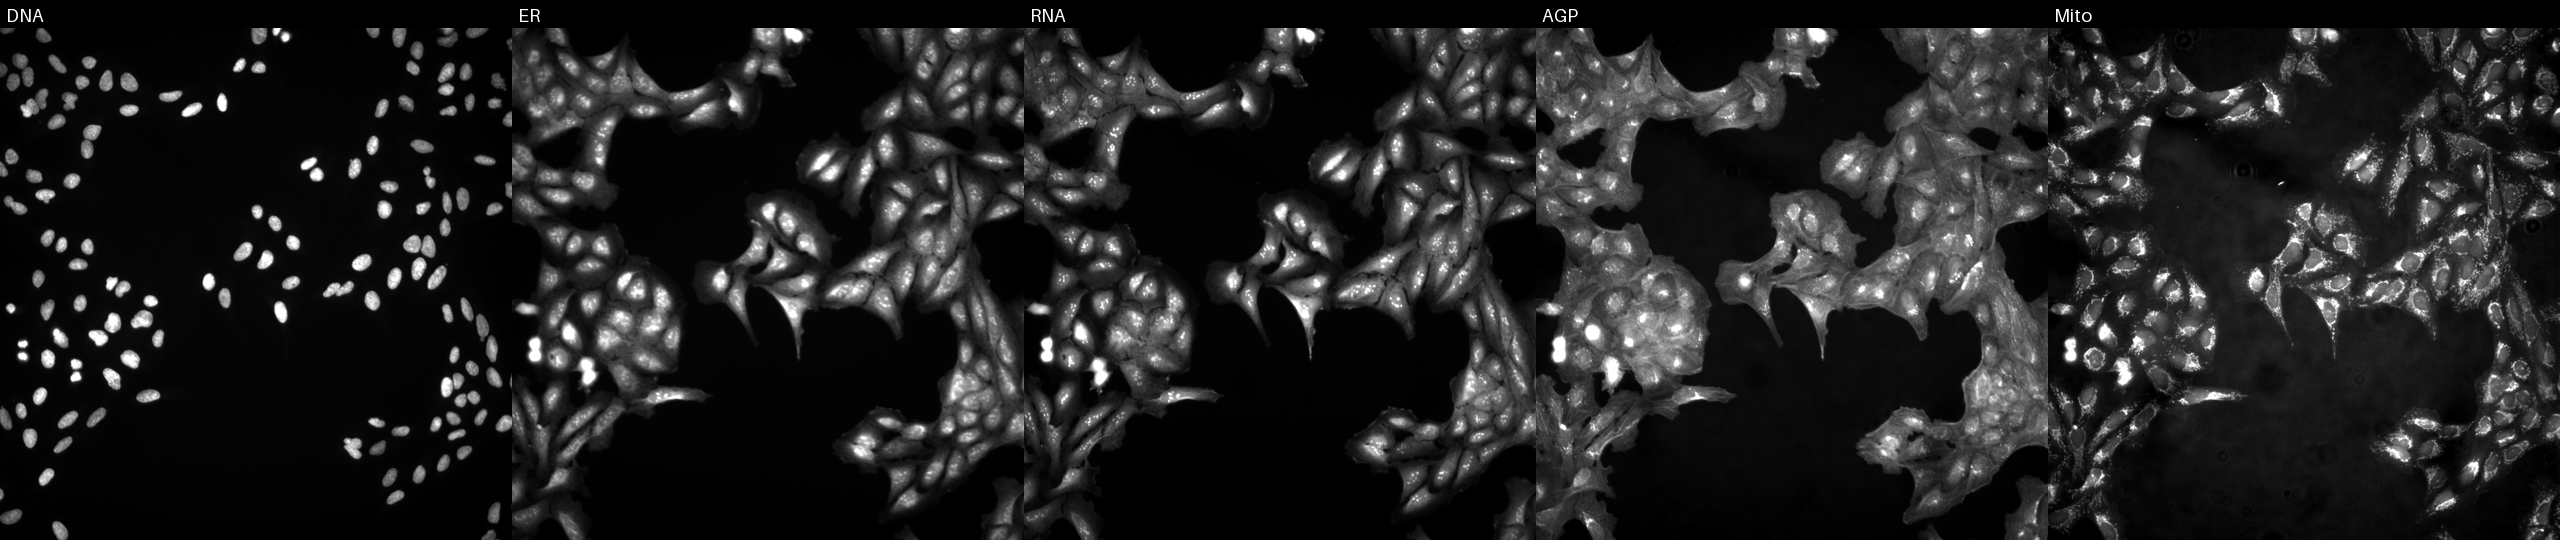
High-content fluorescence microscopy (Cell Painting). Cell line: U2OS. Perturbation: in an empty control well (no perturbation) (JUMP id JCP2022_999999). From left to right: Hoechst 33342, concanavalin A, SYTO 14, phalloidin and WGA, MitoTracker.